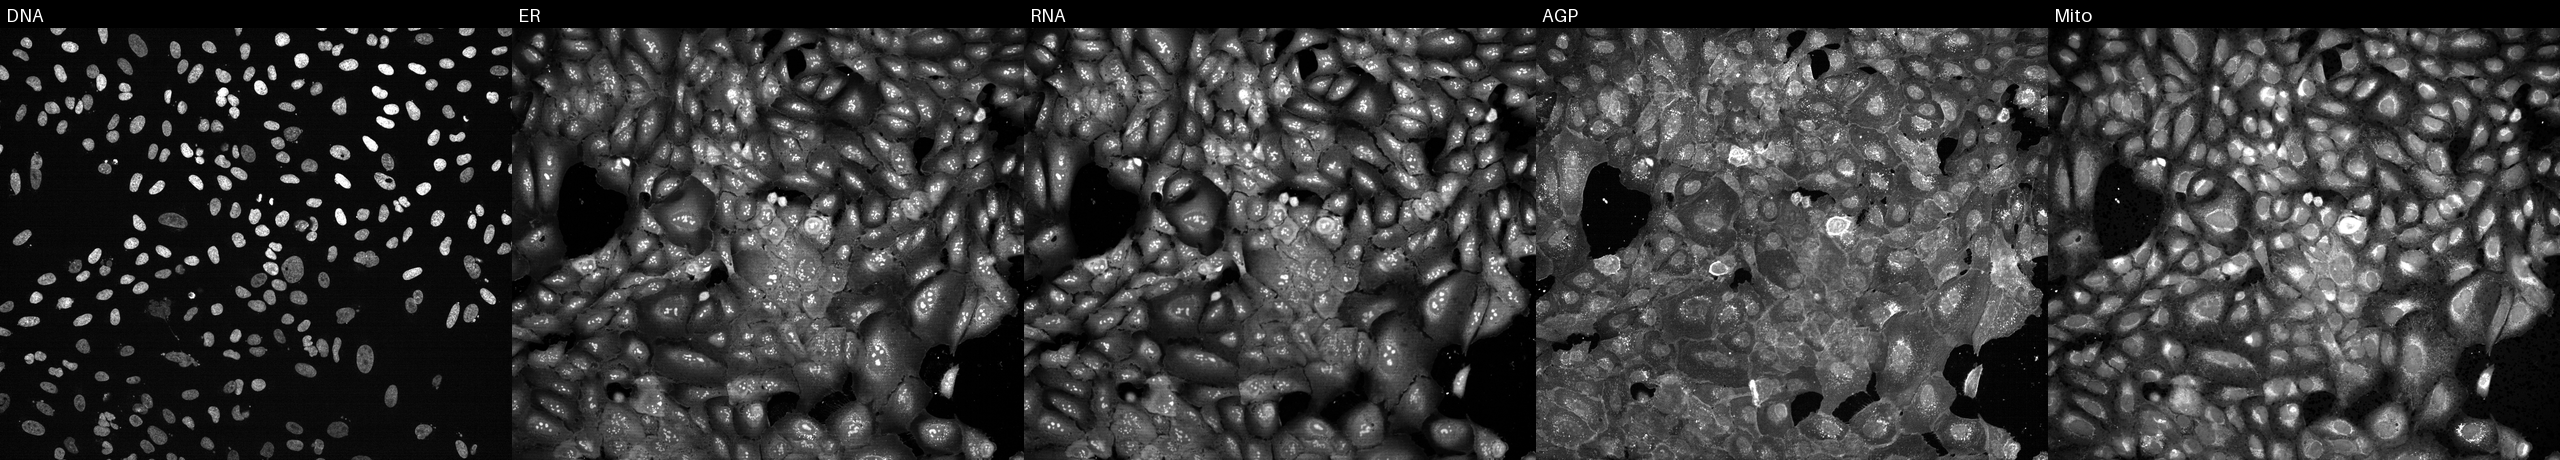
U2OS cells, Cell Painting assay, following CRISPR knockout of HSP90AA1. From left to right: DNA (nuclei); ER (endoplasmic reticulum); RNA (nucleoli and cytoplasmic RNA); AGP (actin cytoskeleton, Golgi, and plasma membrane); Mito (mitochondria). Each panel is percentile-stretched 16-bit fluorescence.